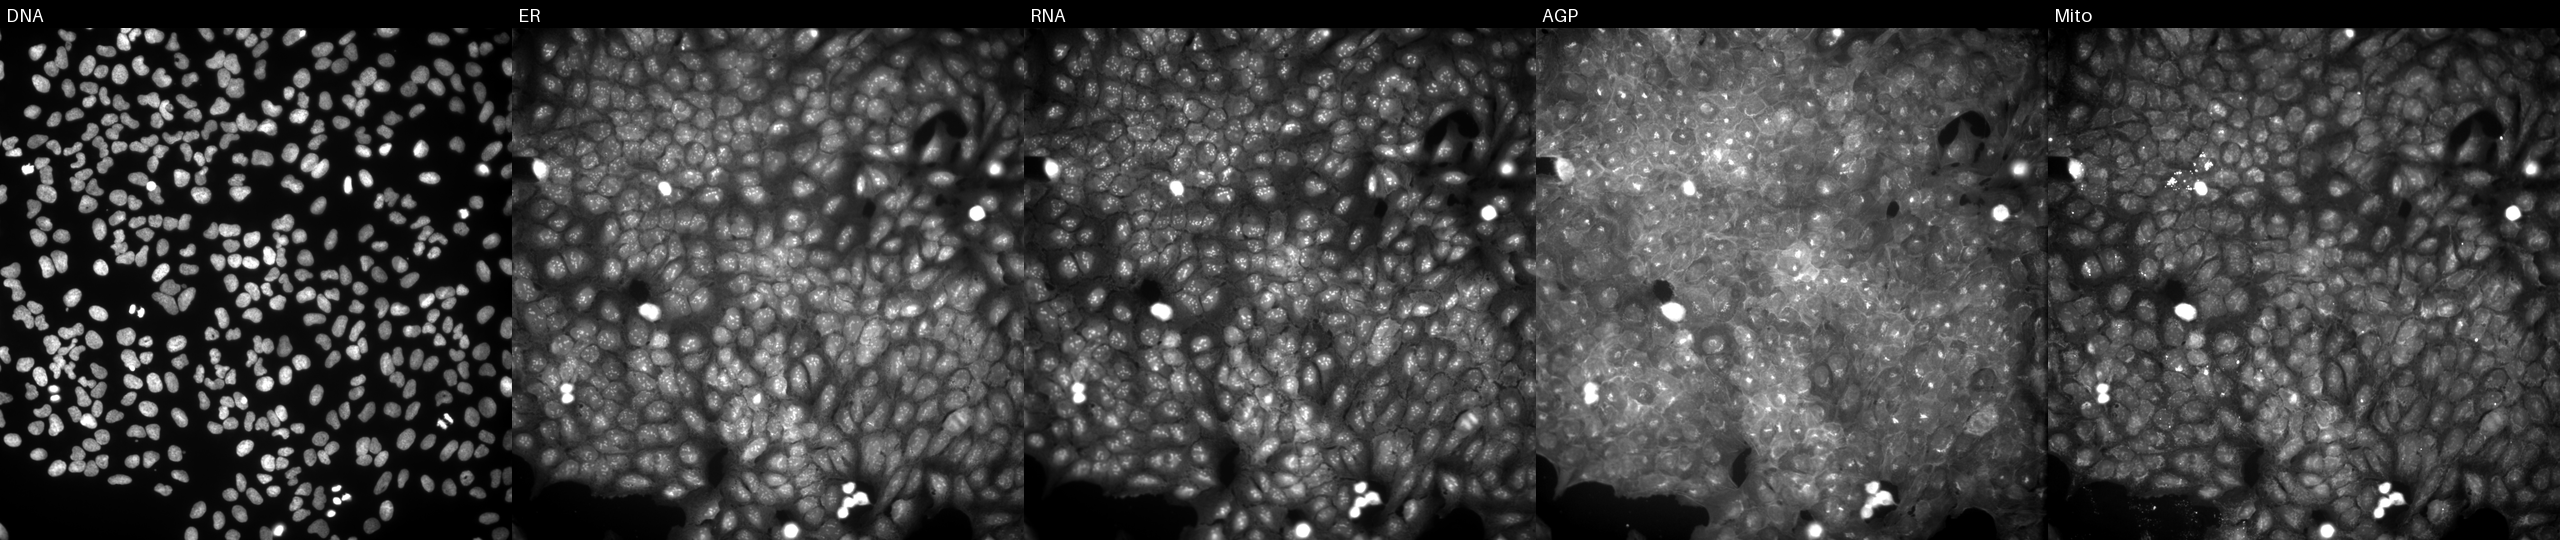
JUMP Cell Painting — COMPOUND plate. U2OS cells perturbed with a small-molecule compound (InChIKey HWQYZKGEYMMICH-UHFFFAOYSA-N). Panels show, left to right, Hoechst 33342, concanavalin A, SYTO 14, phalloidin and WGA, MitoTracker.